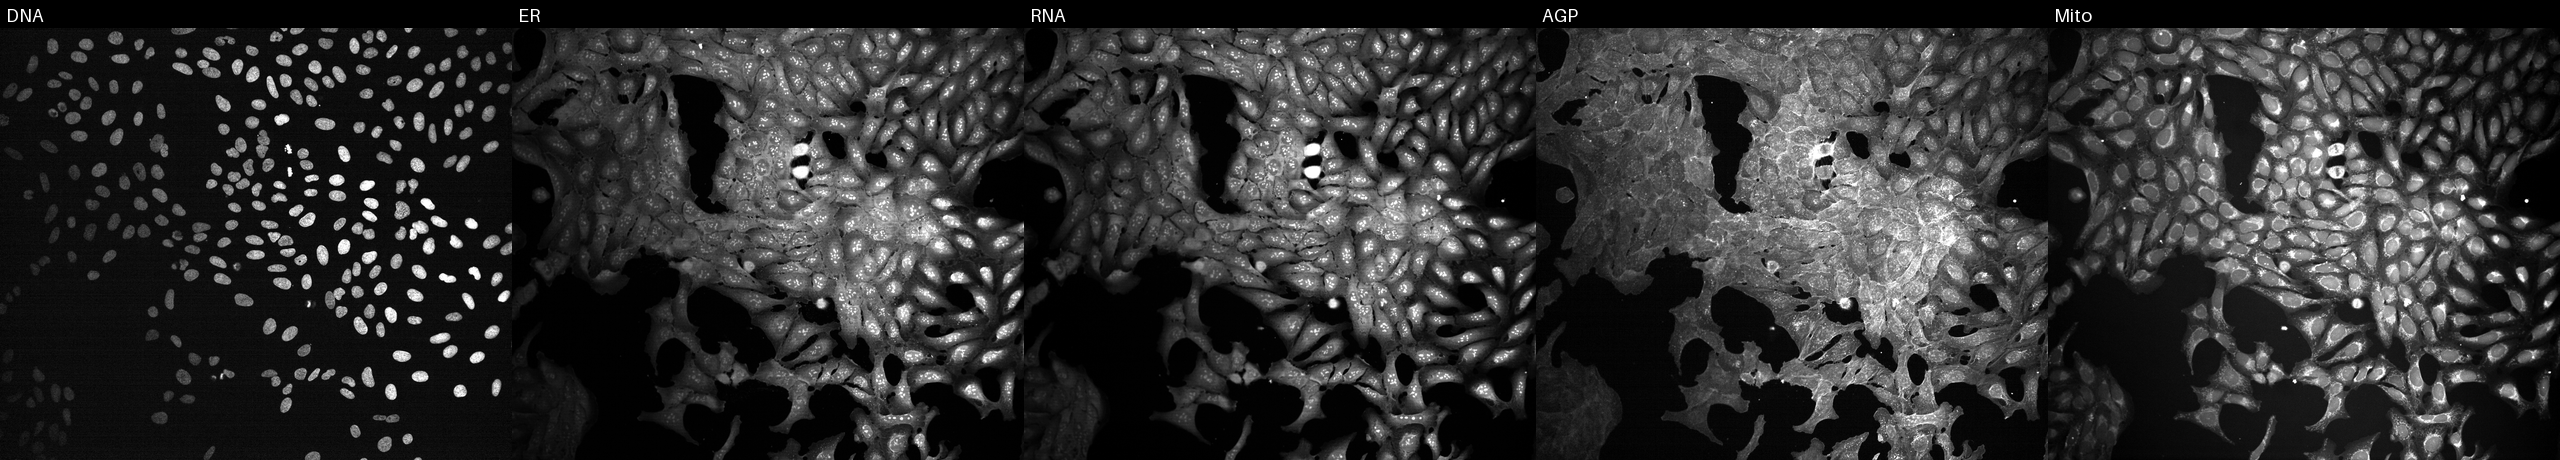
Five-channel Cell Painting image of U2OS cells treated with quinidine (positive-control compound). From left to right: Hoechst 33342, concanavalin A, SYTO 14, phalloidin and WGA, MitoTracker.